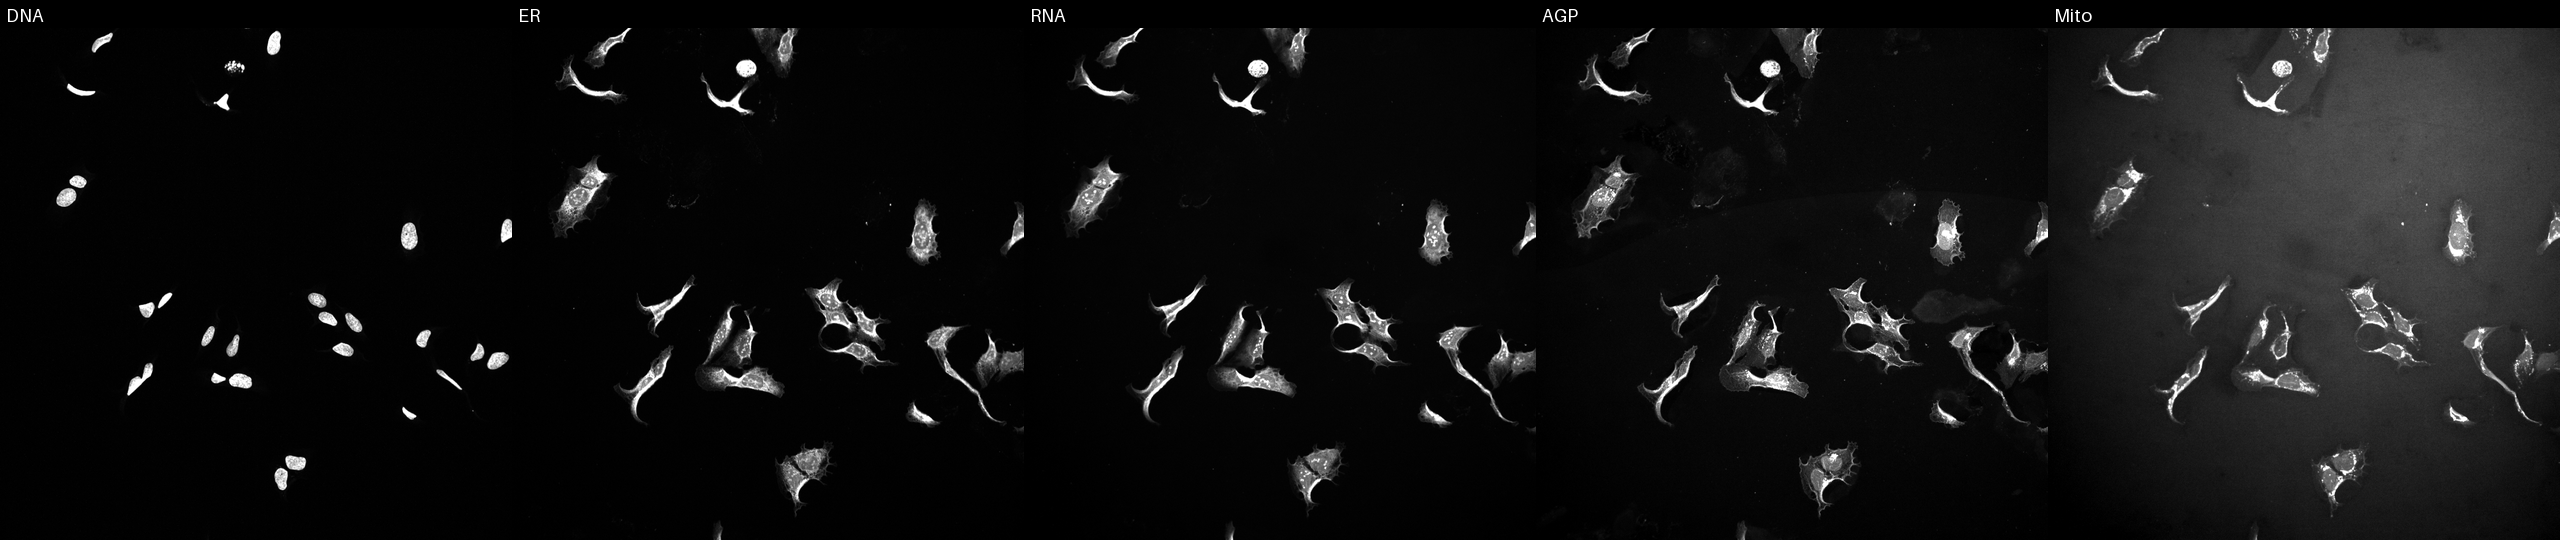
High-content fluorescence microscopy (Cell Painting). Cell line: U2OS. Perturbation: exposed to a small-molecule compound (InChIKey YPHMISFOHDHNIV-UHFFFAOYSA-N) (JUMP id JCP2022_109917). The five panels, left to right, show DNA (nuclei); ER (endoplasmic reticulum); RNA (nucleoli and cytoplasmic RNA); AGP (actin cytoskeleton, Golgi, and plasma membrane); Mito (mitochondria). Source 10, plate Dest210803-153958, well K08.